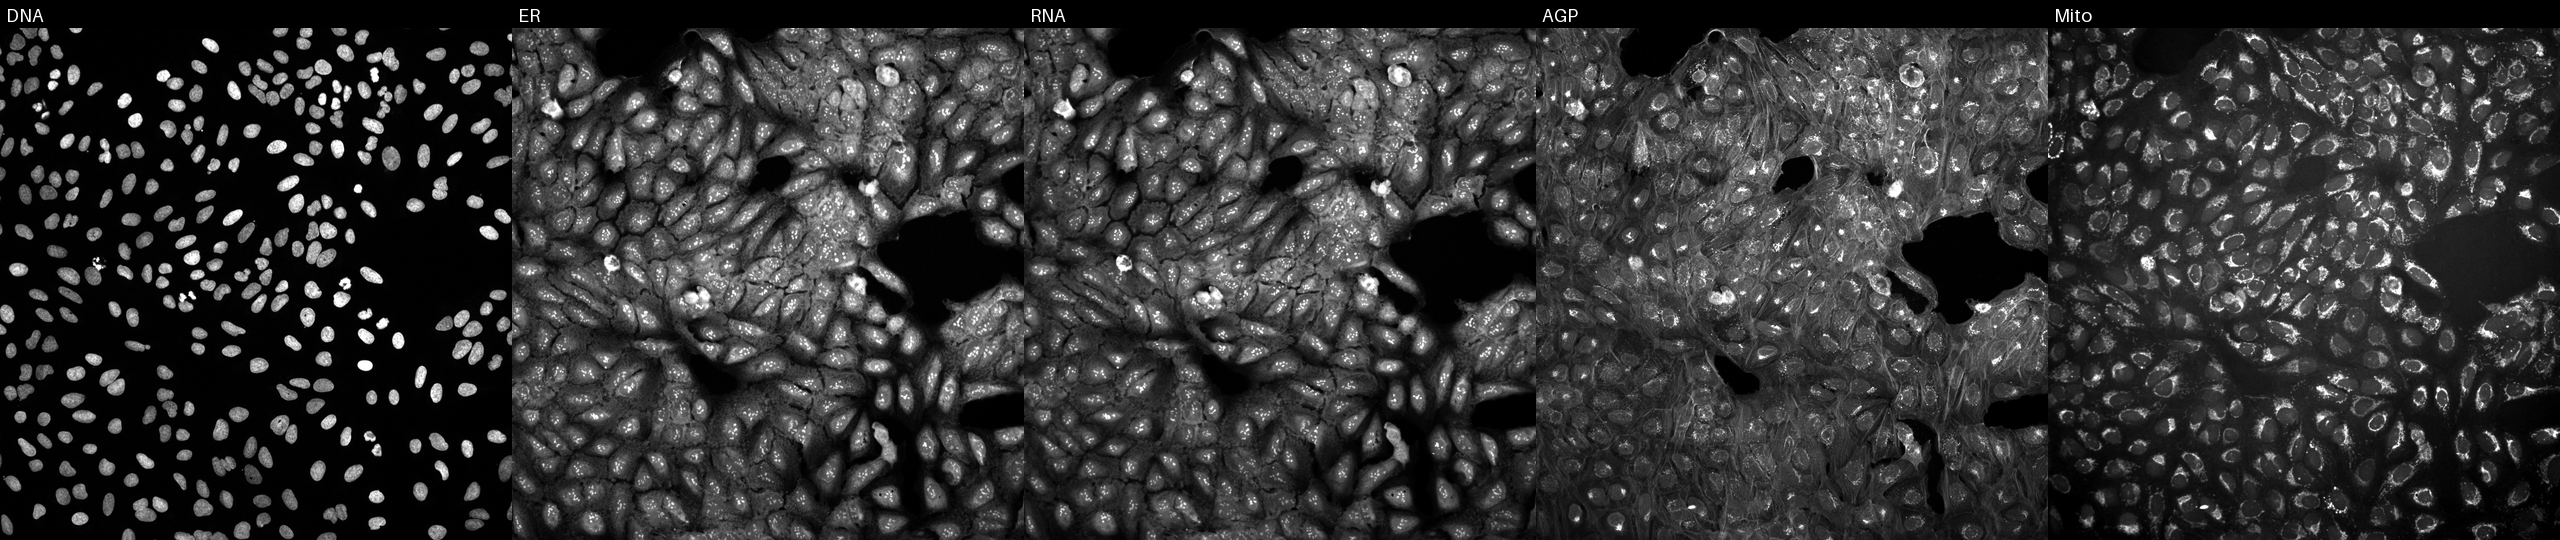
High-content fluorescence microscopy (Cell Painting). Cell line: U2OS. Perturbation: untreated (empty-well control) (JUMP id JCP2022_999999). Panels show, left to right, DNA, ER, RNA, AGP, and Mito.